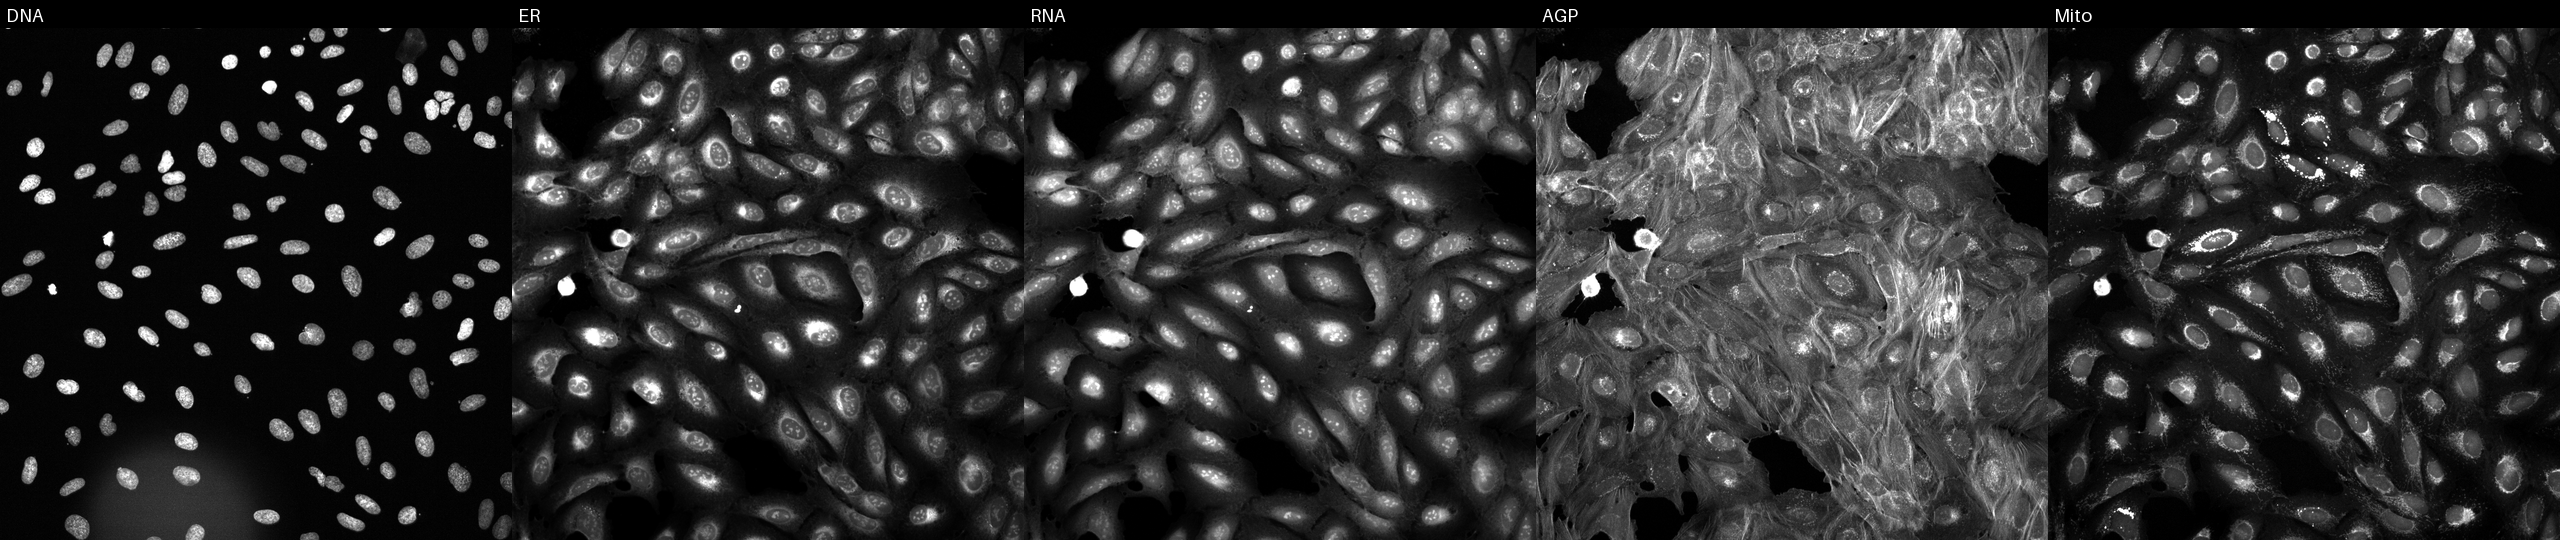
This image strip shows the five Cell Painting channels for a single field of U2OS cells exposed to a small-molecule compound (InChIKey CAOWNCTTWGSKDO-UHFFFAOYSA-N) [SMILES: N=c1[nH]c(F)nc2c1ncn2C1OC(CO[PH](=O)(=O)O)C(O)C1O] (JUMP id JCP2022_009886). Panels show, left to right, DNA (nuclei); ER (endoplasmic reticulum); RNA (nucleoli and cytoplasmic RNA); AGP (actin cytoskeleton, Golgi, and plasma membrane); Mito (mitochondria).